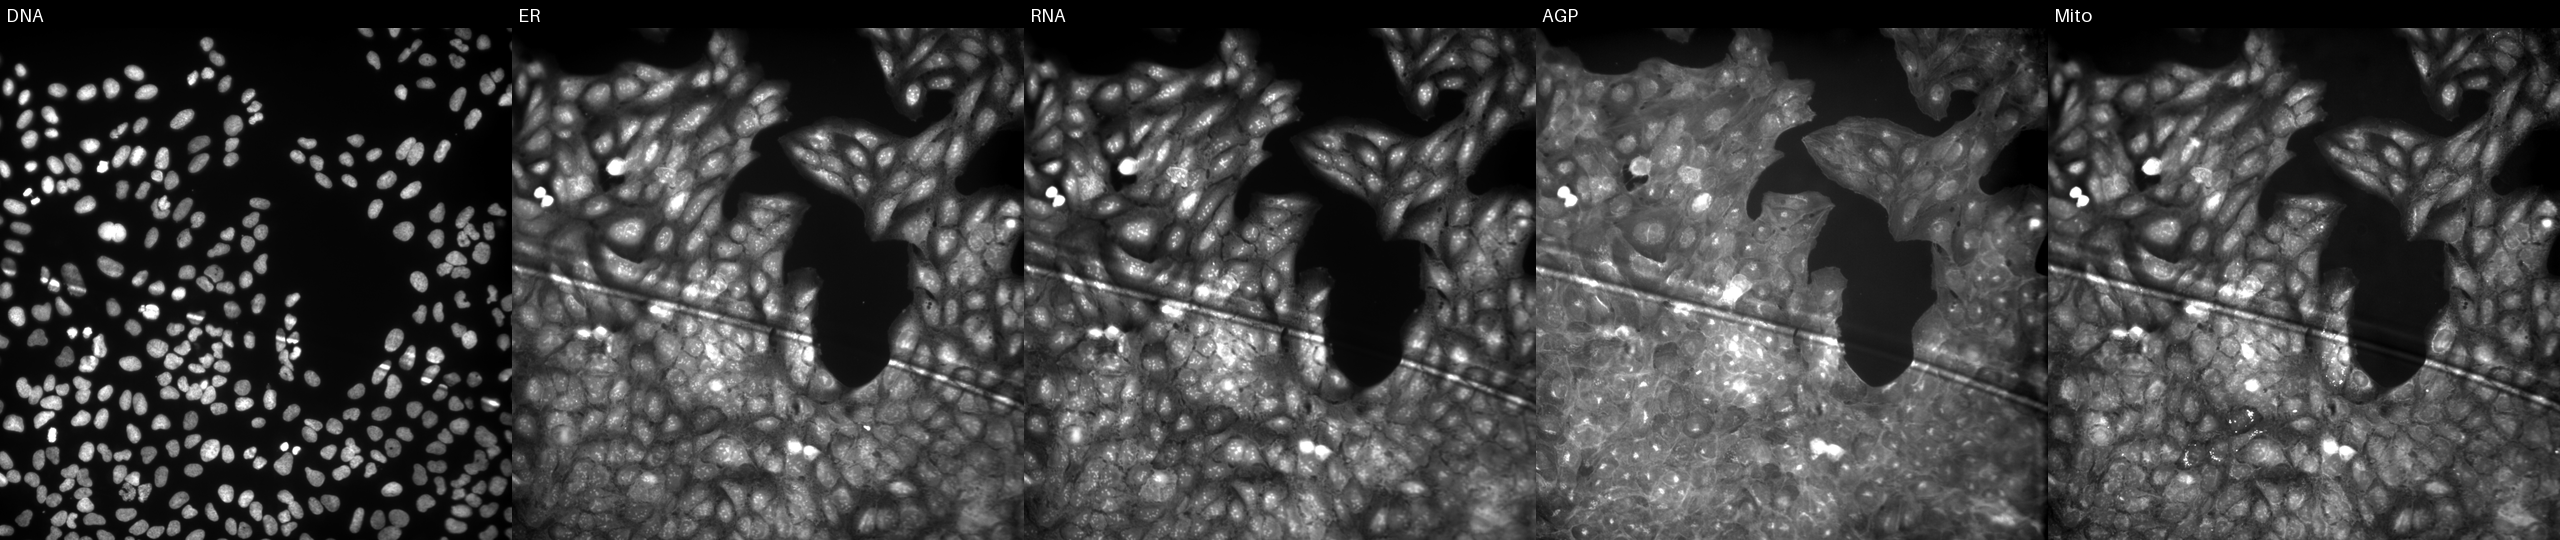
Five-channel Cell Painting image of U2OS cells treated with DMSO vehicle only (negative control). Channels (left→right): Hoechst 33342, concanavalin A, SYTO 14, phalloidin and WGA, MitoTracker.